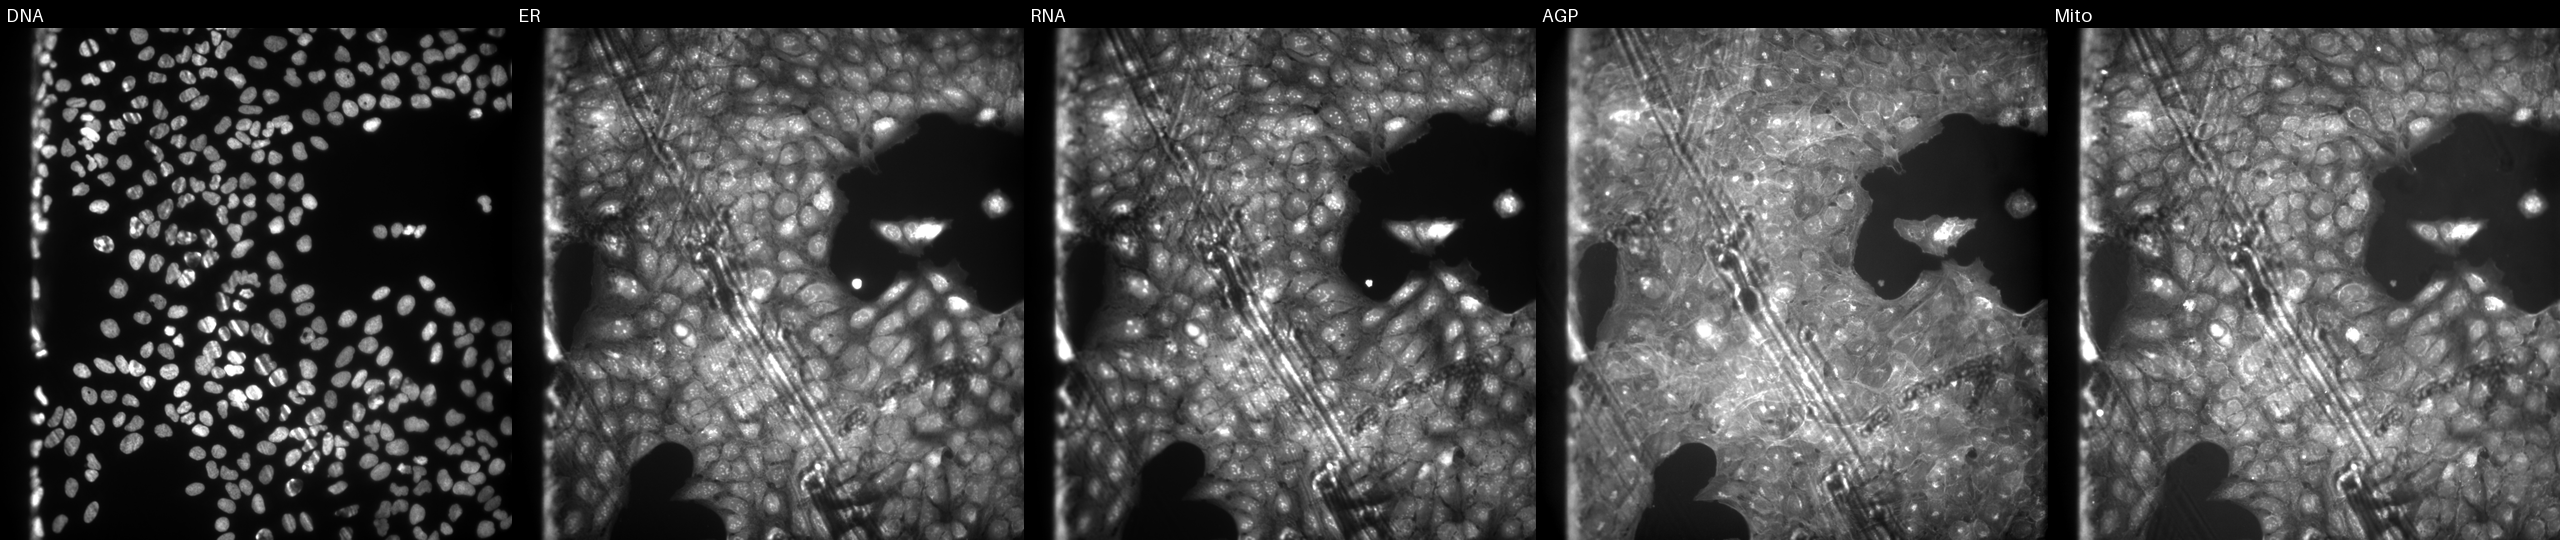
This image strip shows the five Cell Painting channels for a single field of U2OS cells perturbed with a small-molecule compound (JUMP id JCP2022_030738). Panels show, left to right, DNA (nuclei); ER (endoplasmic reticulum); RNA (nucleoli and cytoplasmic RNA); AGP (actin cytoskeleton, Golgi, and plasma membrane); Mito (mitochondria). Source 9, plate GR00003382, well A07.